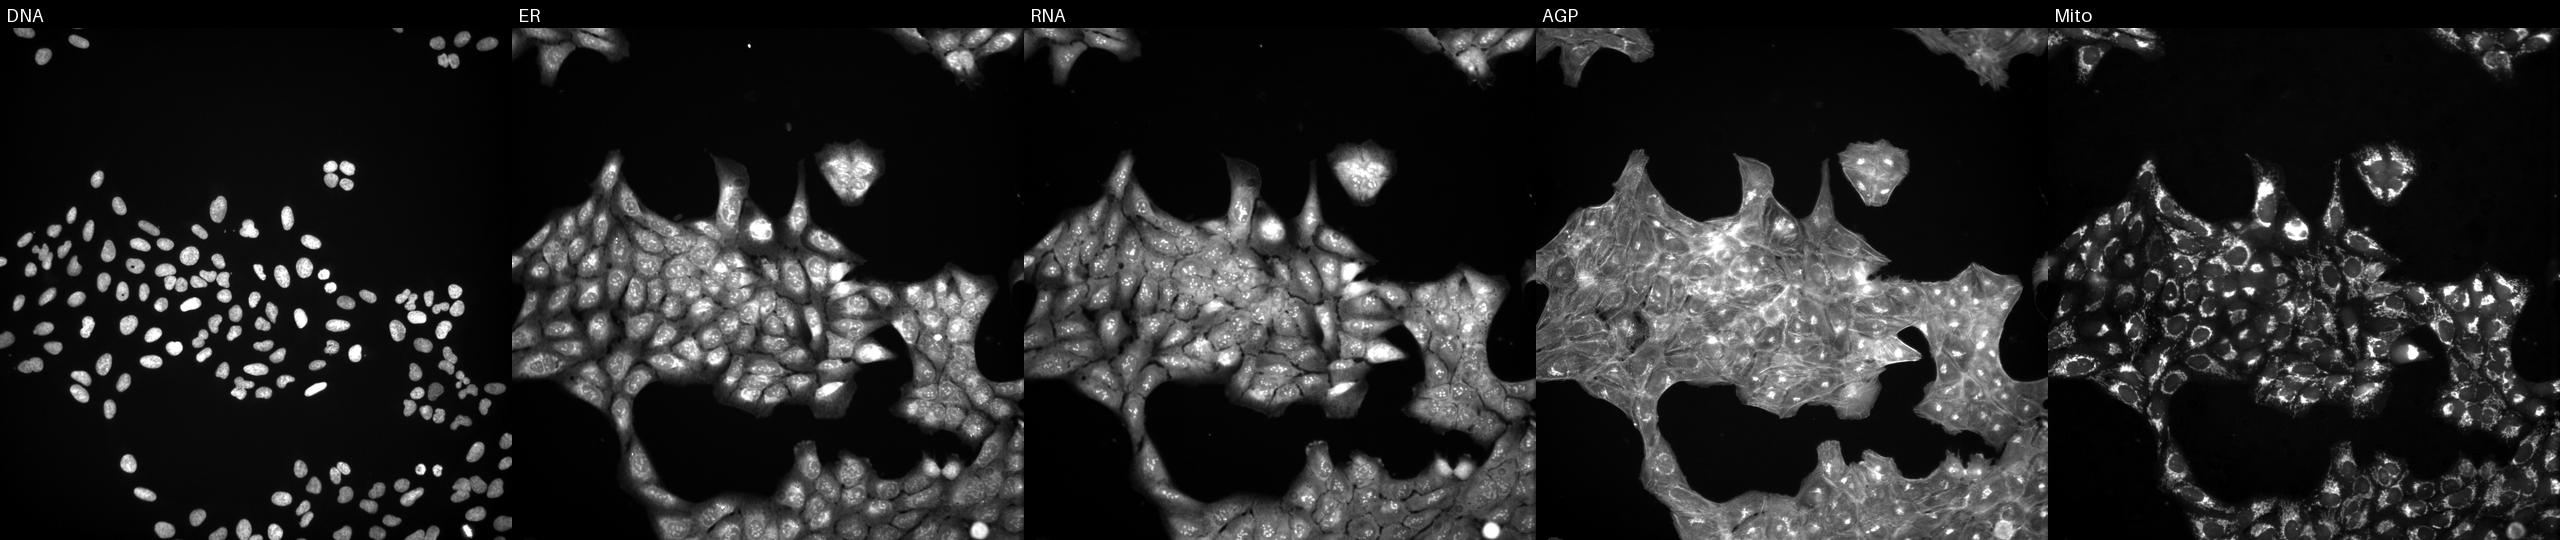
U2OS cells, Cell Painting assay, perturbed with a small-molecule compound (InChIKey UFJGFNHRMPMALC-UHFFFAOYSA-N) (JUMP id JCP2022_088849). Panels show, left to right, DNA, ER, RNA, AGP, and Mito. Each panel is percentile-stretched 16-bit fluorescence. Source 3, plate JCPQC051, well I19.